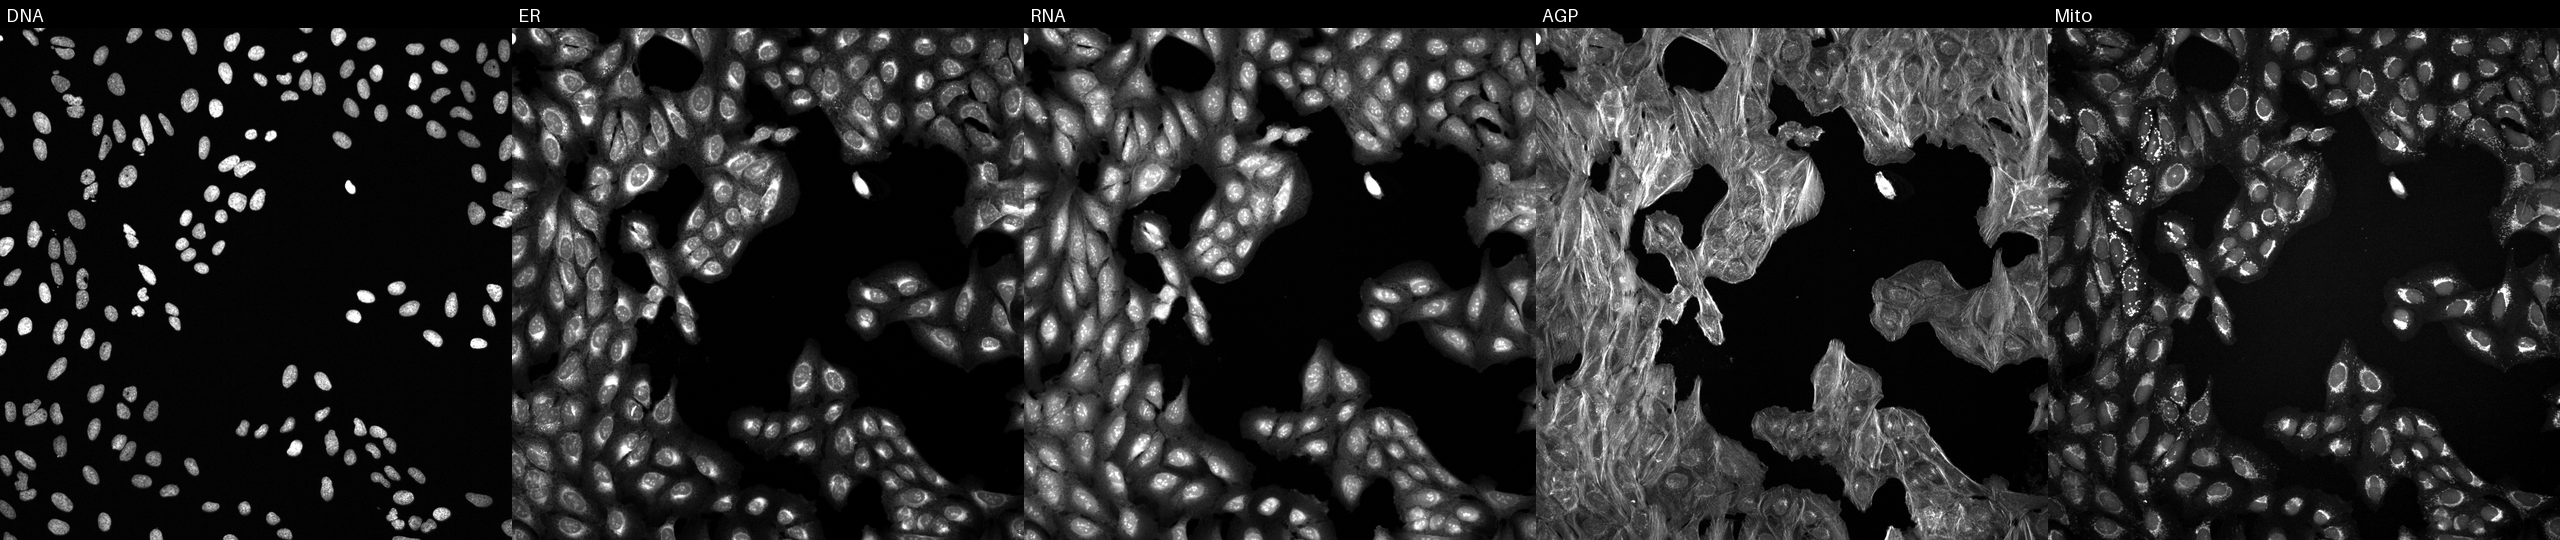
Five-channel Cell Painting image of U2OS cells exposed to DMSO alone as a negative control (JUMP id JCP2022_033924). From left to right: DNA, ER, RNA, AGP, and Mito. Source 6, plate 110000293093, well G16.